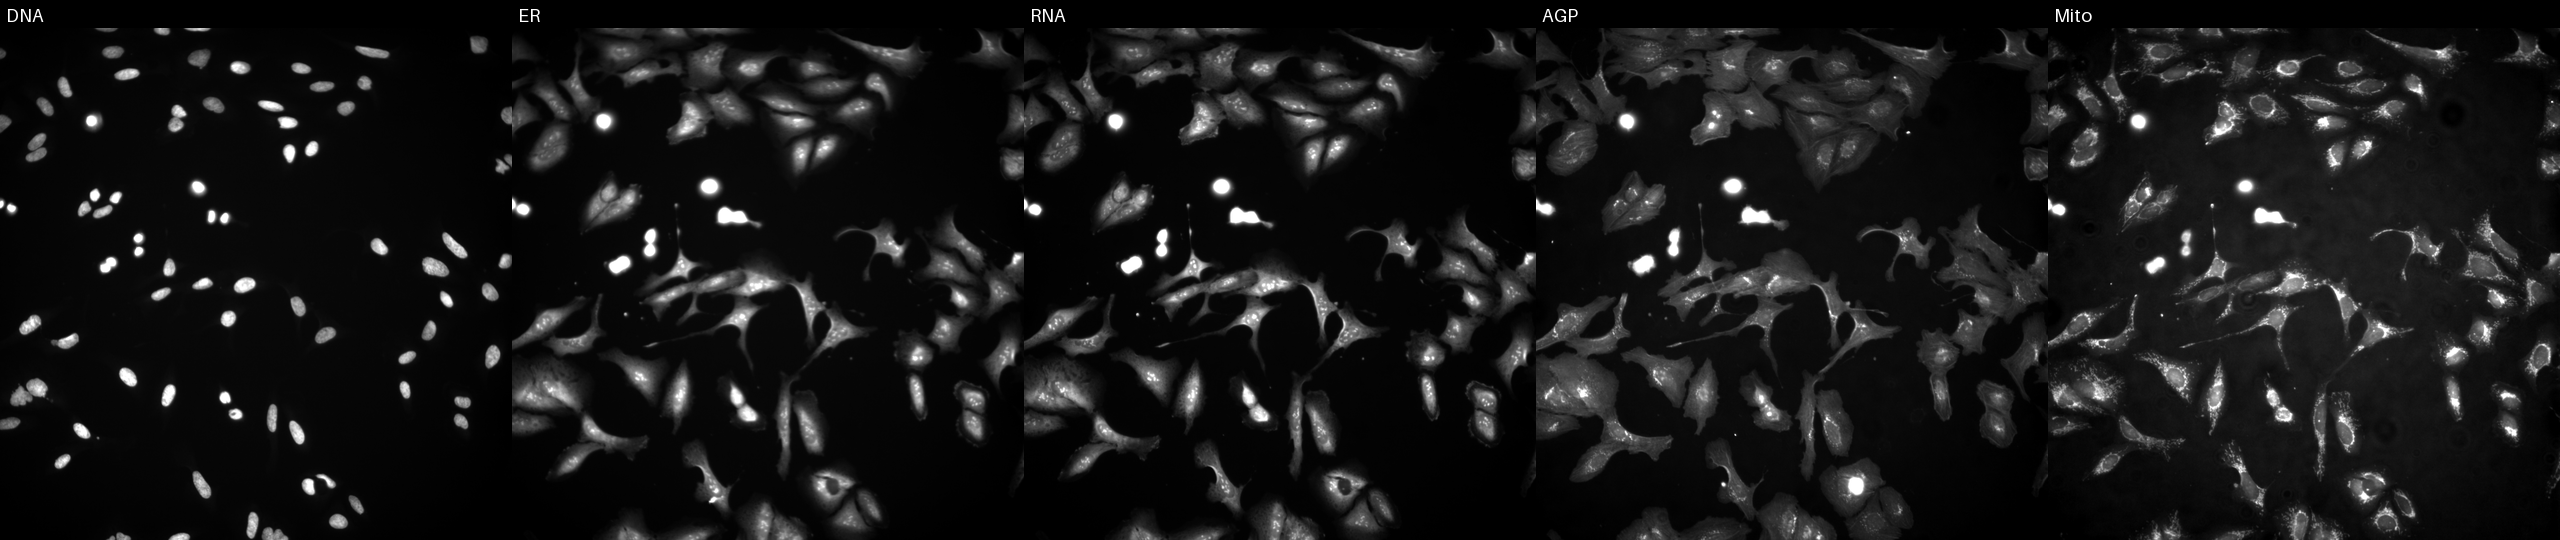
U2OS cells, Cell Painting assay, transduced with an ORF construct for DLX3 (JUMP id JCP2022_905710). The five panels, left to right, show DNA, ER, RNA, AGP, and Mito. Each panel is percentile-stretched 16-bit fluorescence. Source 4, plate BR00117035, well H07.